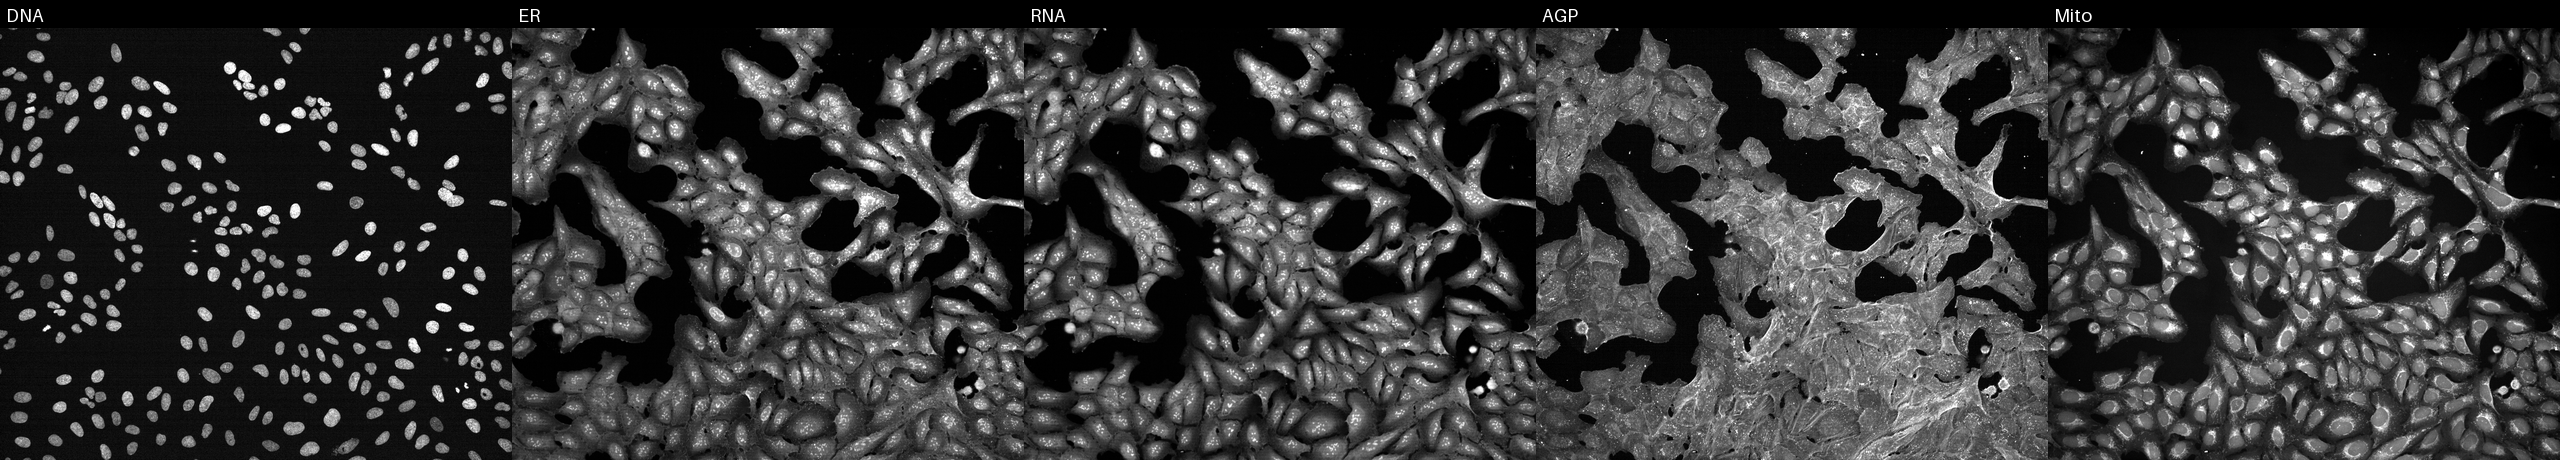
Five-channel Cell Painting image of U2OS cells exposed to a small-molecule compound (InChIKey SGRYPYWGNKJSDL-UHFFFAOYSA-N). Channels (left→right): DNA, ER, RNA, AGP, and Mito.